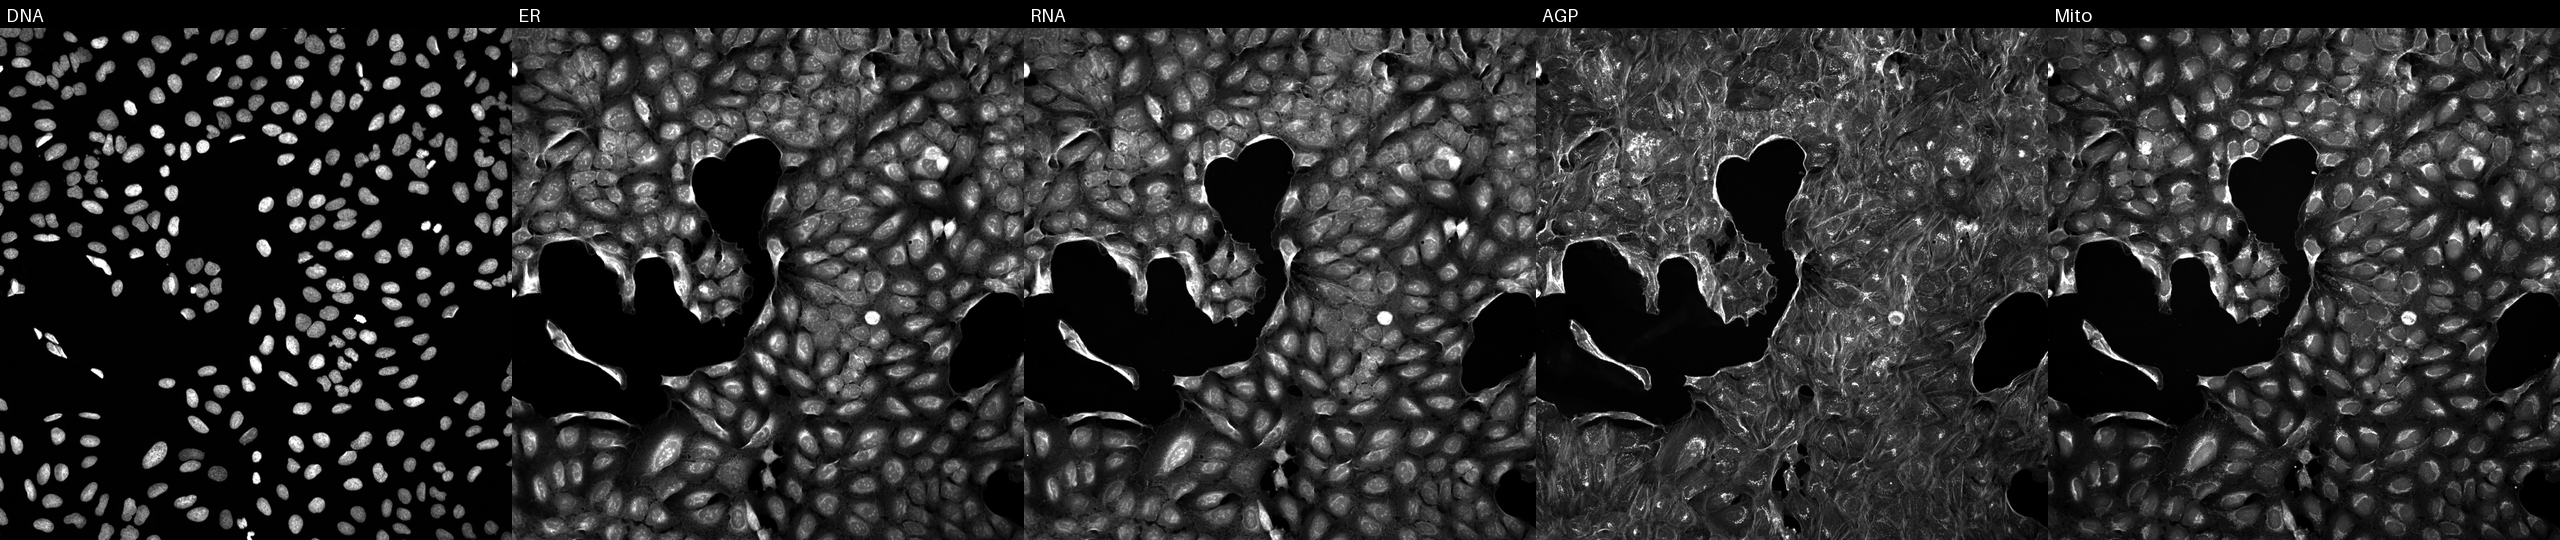
From left to right: DNA, ER, RNA, AGP, and Mito. U2OS osteosarcoma cells exposed to a small-molecule compound (InChIKey BTTYHFGTRQXZPM-UHFFFAOYSA-N) (JUMP id JCP2022_008611). Cell Painting assay, JUMP-CP dataset.